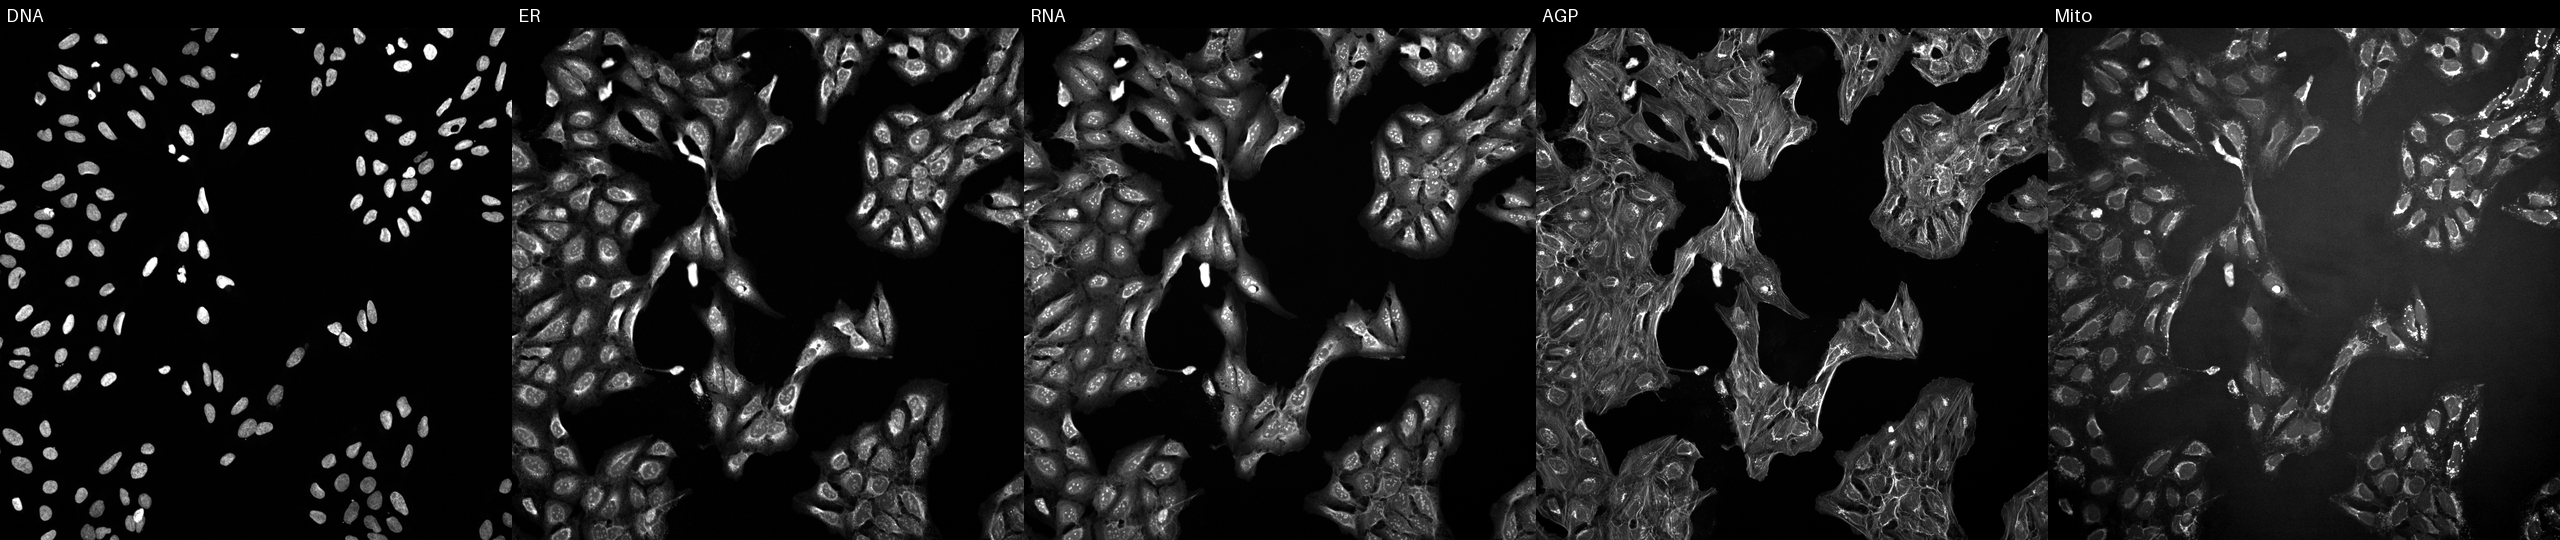
U2OS cells, Cell Painting assay, perturbed with a small-molecule compound (InChIKey ZVQCLIBQLIQQMN-UHFFFAOYSA-N). From left to right: DNA (nuclei); ER (endoplasmic reticulum); RNA (nucleoli and cytoplasmic RNA); AGP (actin cytoskeleton, Golgi, and plasma membrane); Mito (mitochondria). Each panel is percentile-stretched 16-bit fluorescence. Source 10, plate Dest210531-152324, well A12.